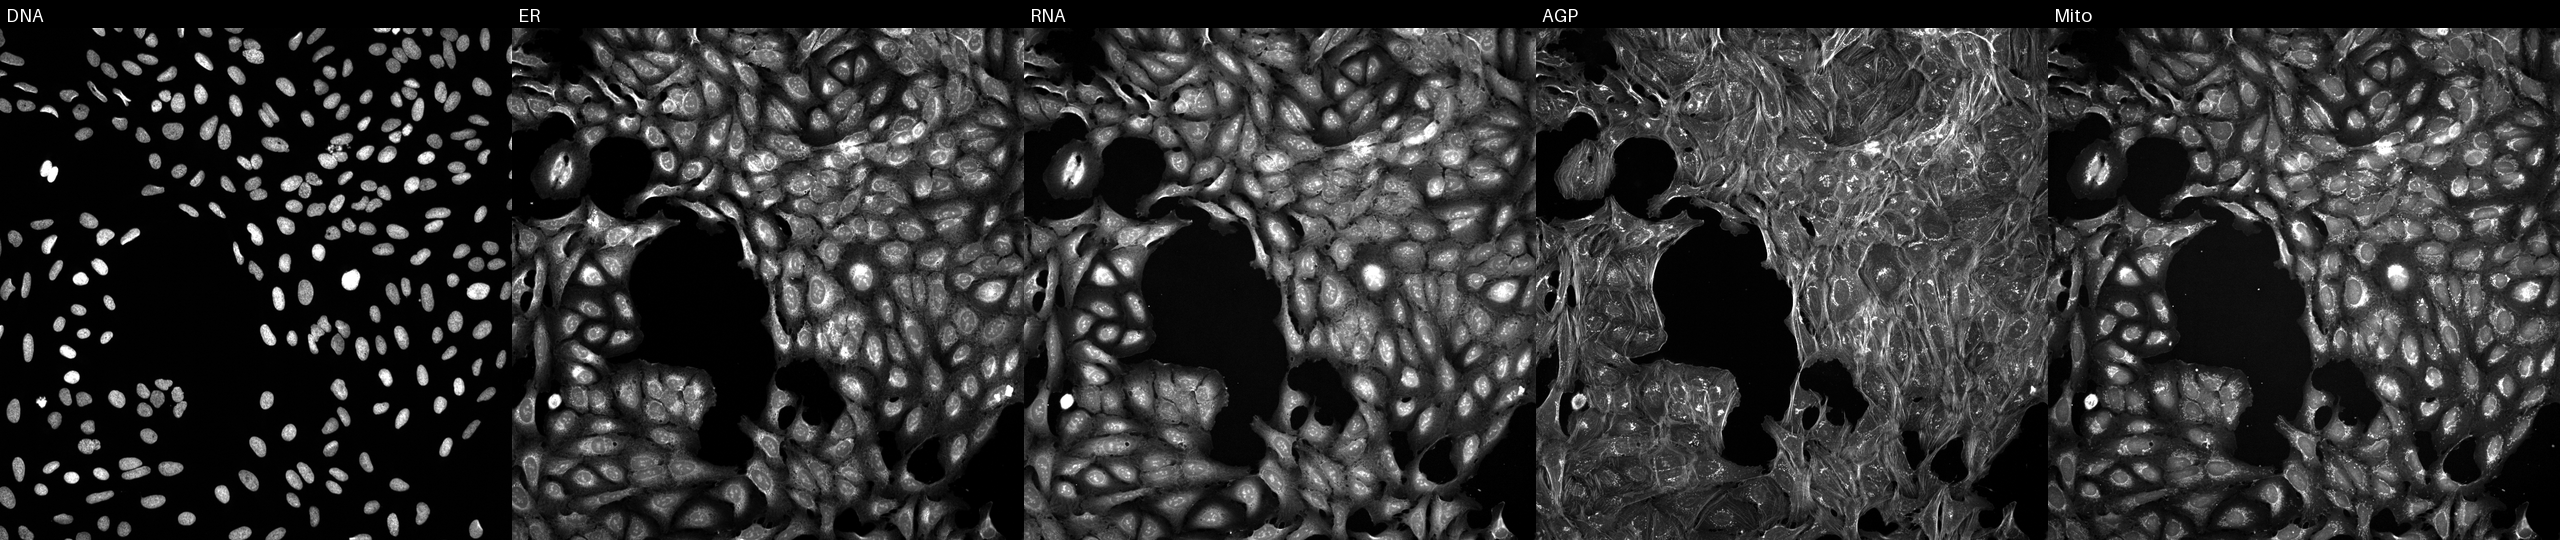
High-content fluorescence microscopy (Cell Painting). Cell line: U2OS. Perturbation: perturbed with a small-molecule compound (InChIKey XFILPEOLDIKJHX-UHFFFAOYSA-N) (JUMP id JCP2022_103291). The five panels, left to right, show Hoechst 33342, concanavalin A, SYTO 14, phalloidin and WGA, MitoTracker.